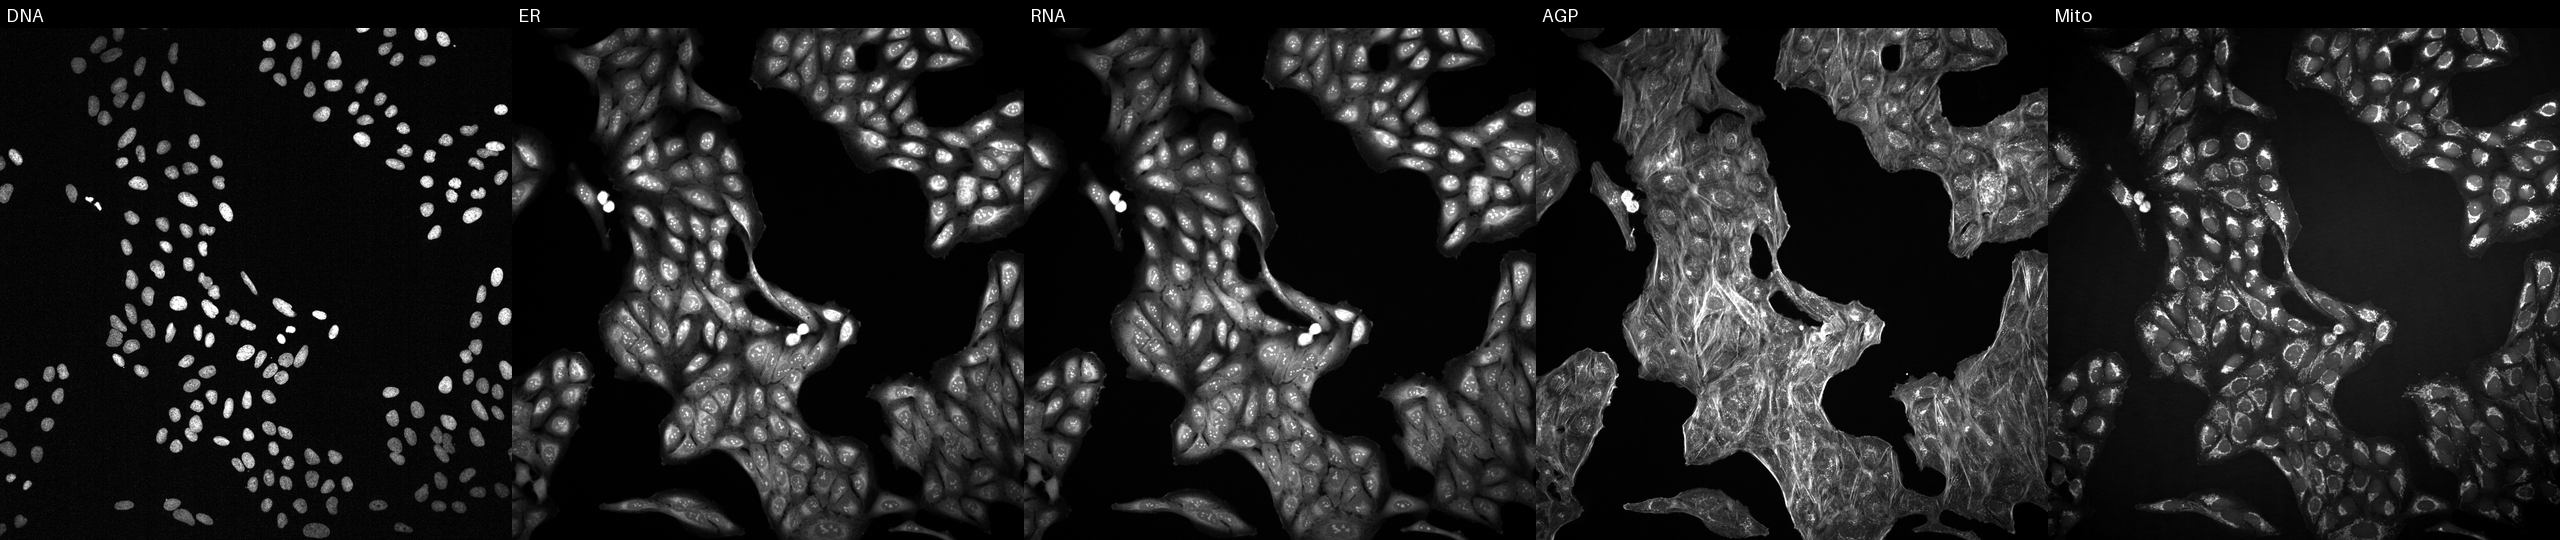
Five-channel Cell Painting image of U2OS cells exposed to a small-molecule compound (InChIKey HJYYPODYNSCCOU-UHFFFAOYSA-N). Channels (left→right): DNA (nuclei); ER (endoplasmic reticulum); RNA (nucleoli and cytoplasmic RNA); AGP (actin cytoskeleton, Golgi, and plasma membrane); Mito (mitochondria).